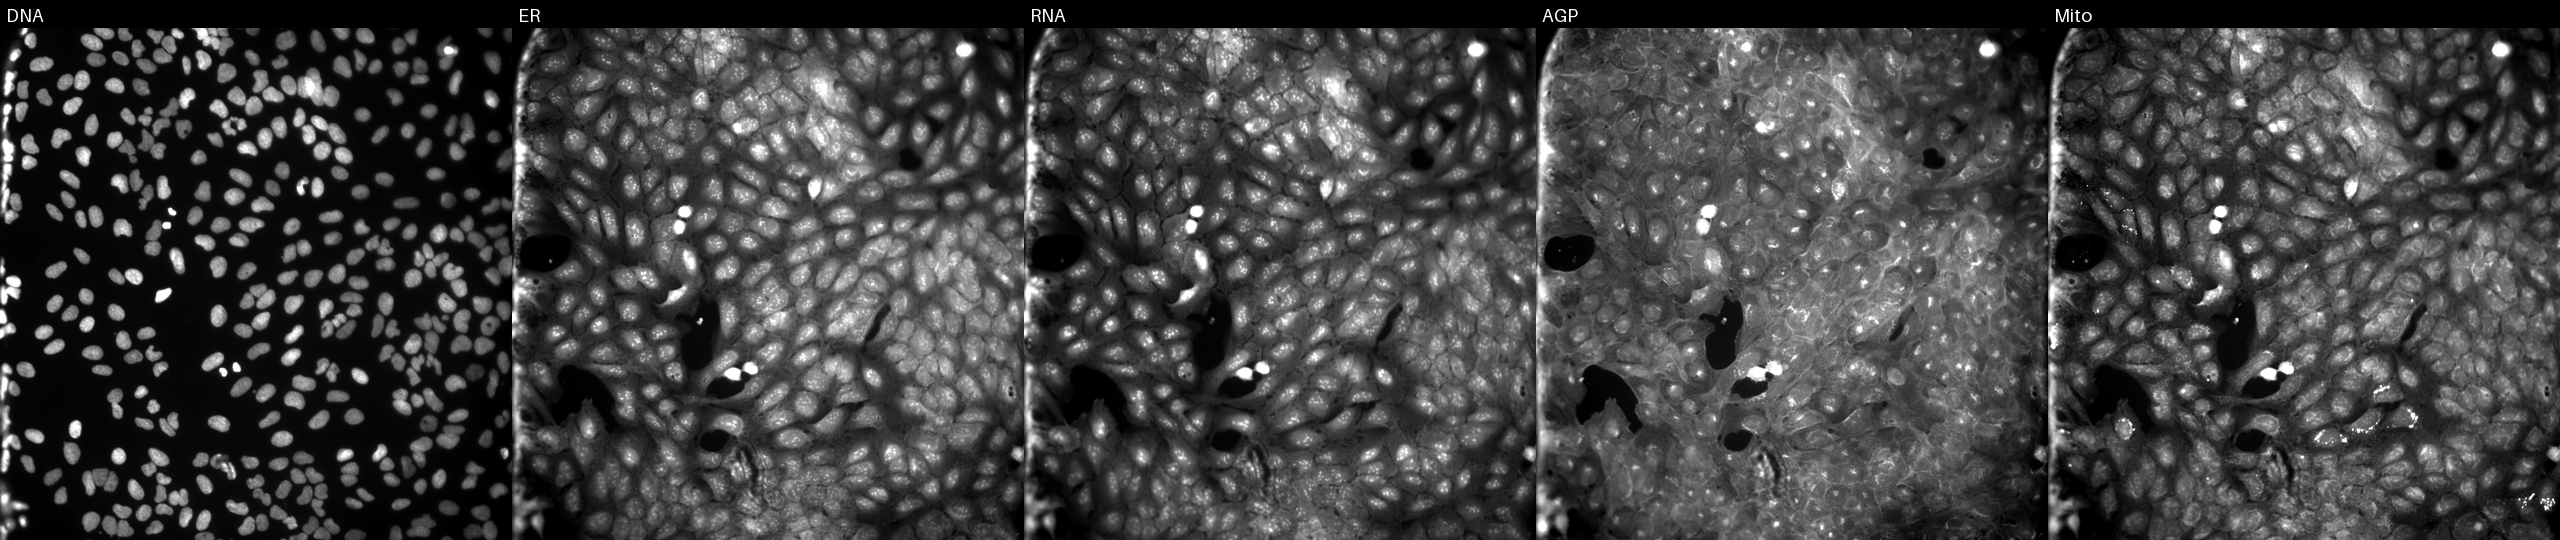
Five-channel Cell Painting image of U2OS cells perturbed with a small-molecule compound (InChIKey TXUJAPDGRKOFJY-UHFFFAOYSA-N) [SMILES: CCOC(=O)c1ccc2c(c1)C1C=CCC1C(c1cccc(OC)c1OC)N2] (JUMP id JCP2022_087439). The five panels, left to right, show DNA, ER, RNA, AGP, and Mito.